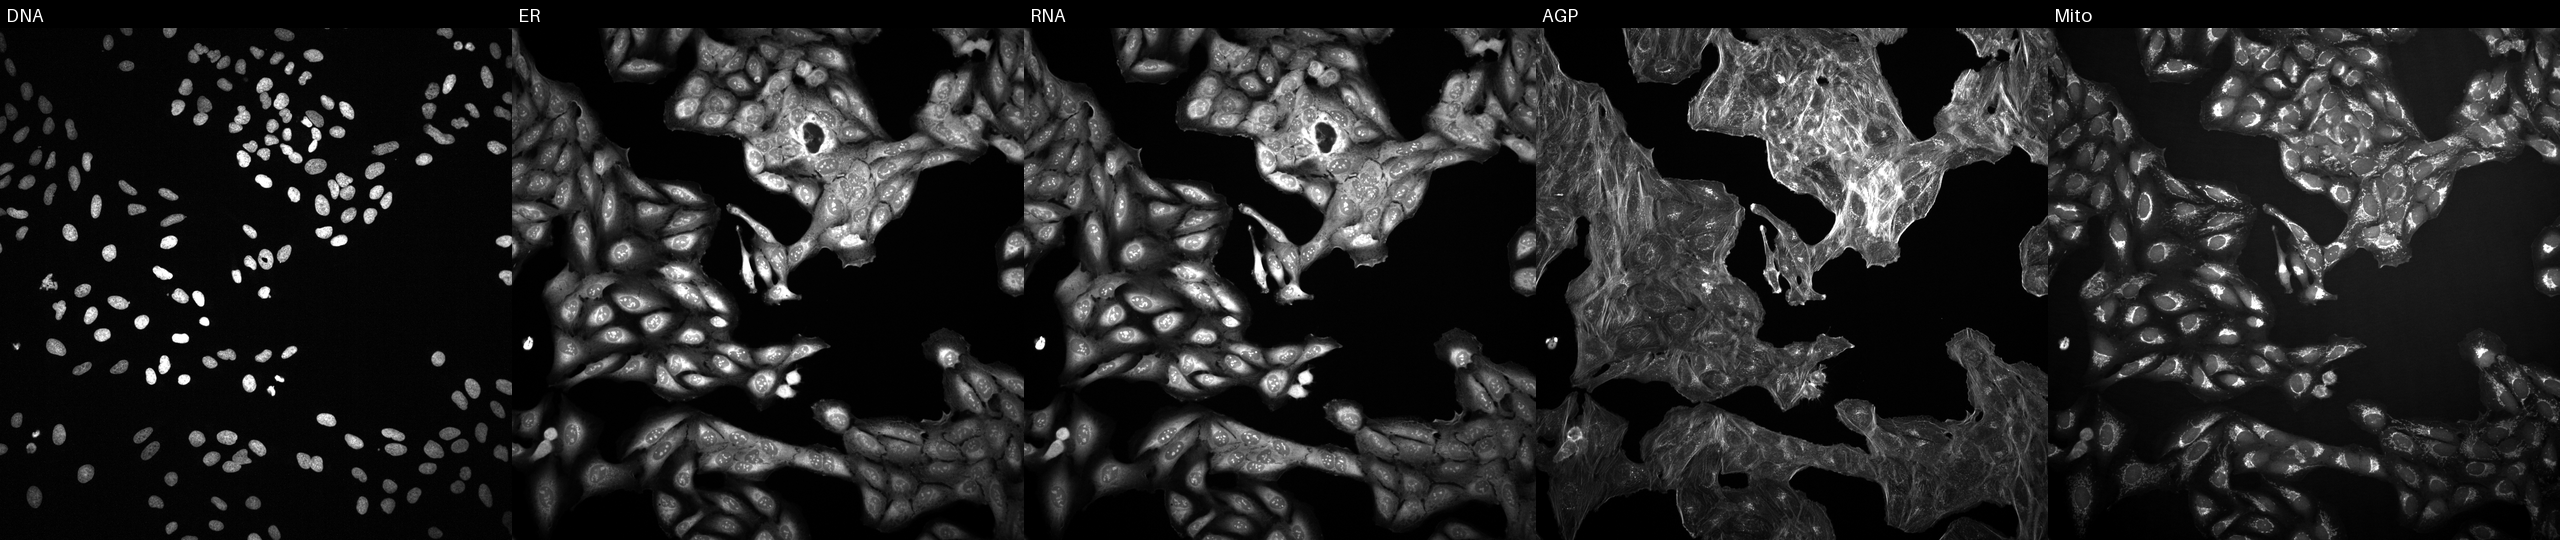
The five panels, left to right, show DNA, ER, RNA, AGP, and Mito. U2OS osteosarcoma cells treated with DMSO vehicle only (negative control). Cell Painting assay, JUMP-CP dataset.